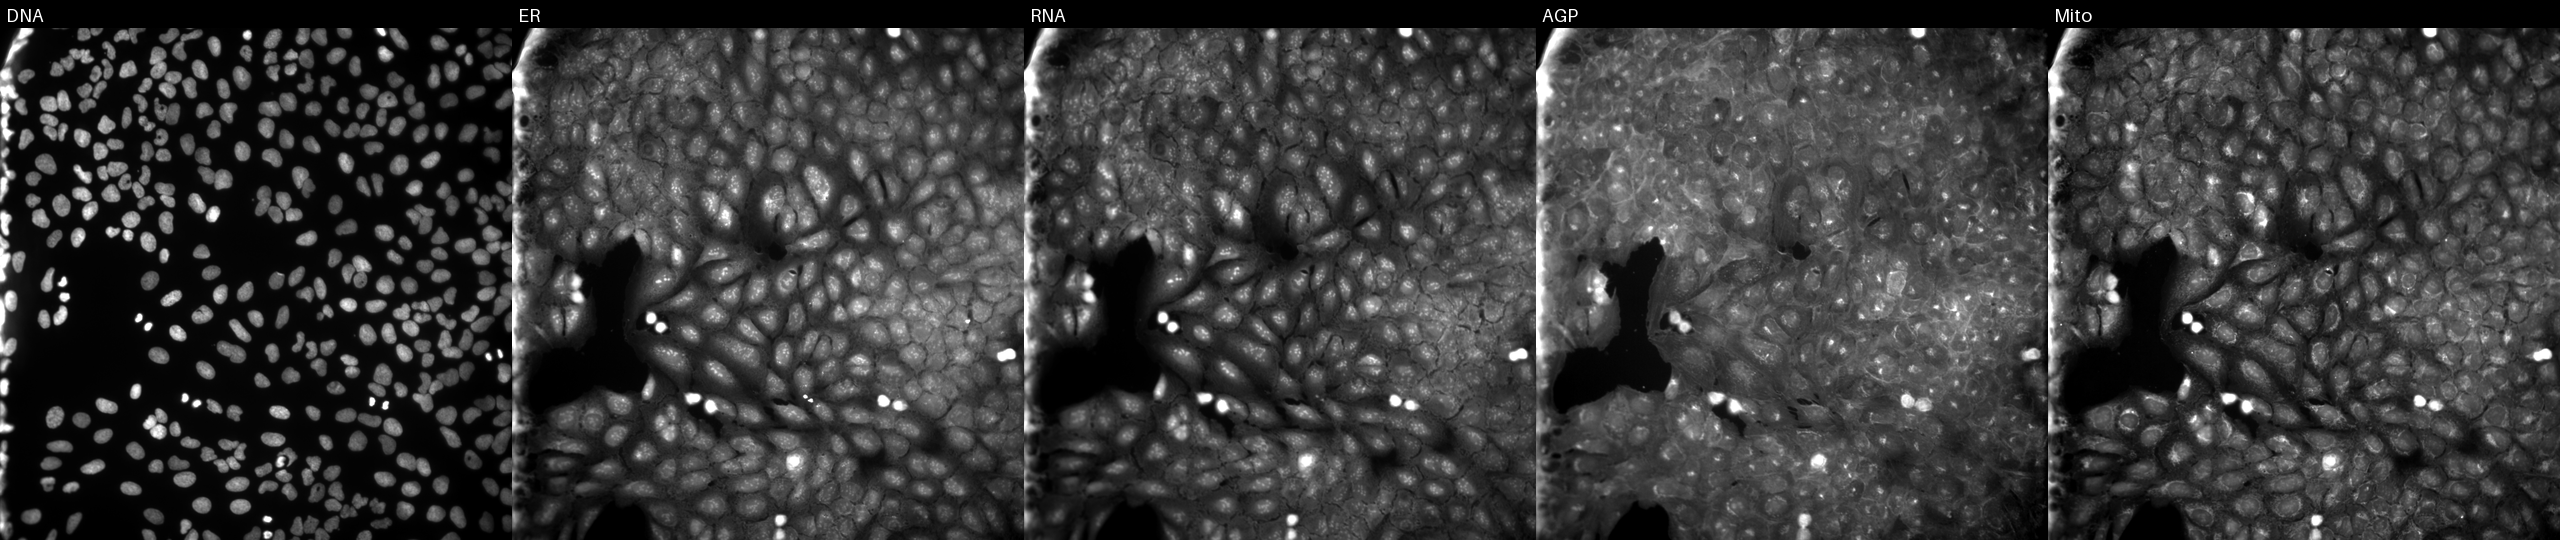
U2OS cells, Cell Painting assay, treated with a small-molecule compound (InChIKey SBOHWOGOWLBEDG-UHFFFAOYSA-N). Channels (left→right): DNA (nuclei); ER (endoplasmic reticulum); RNA (nucleoli and cytoplasmic RNA); AGP (actin cytoskeleton, Golgi, and plasma membrane); Mito (mitochondria). Each panel is percentile-stretched 16-bit fluorescence.